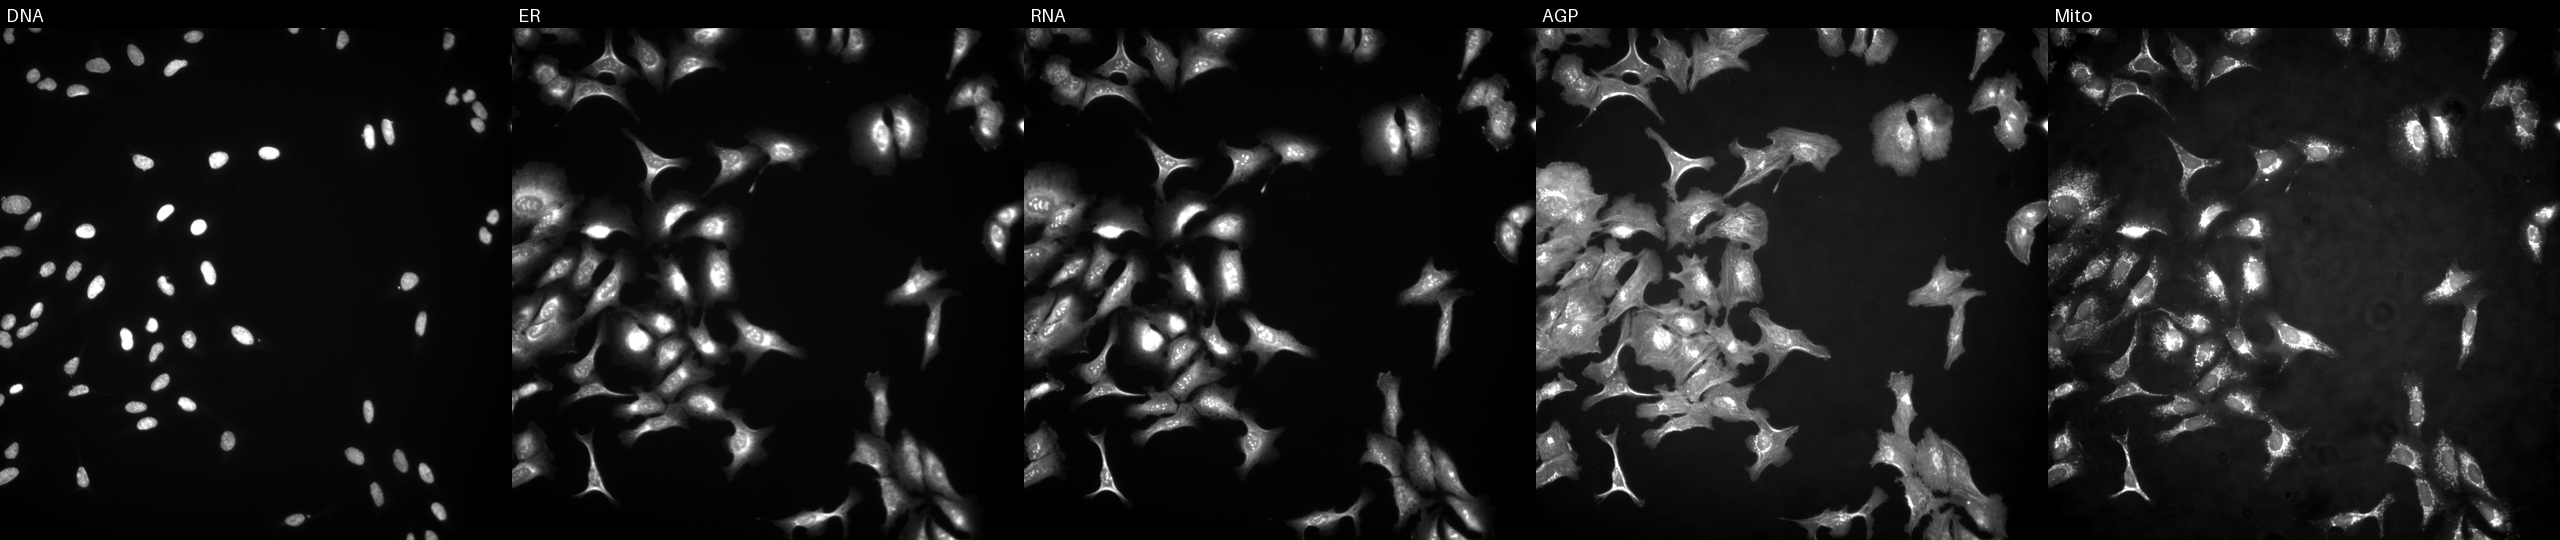
U2OS cells, Cell Painting assay, expressing eGFP (ORF positive control) (JUMP id JCP2022_915132). The five panels, left to right, show DNA, ER, RNA, AGP, and Mito. Each panel is percentile-stretched 16-bit fluorescence. Source 4, plate BR00123509, well P18.